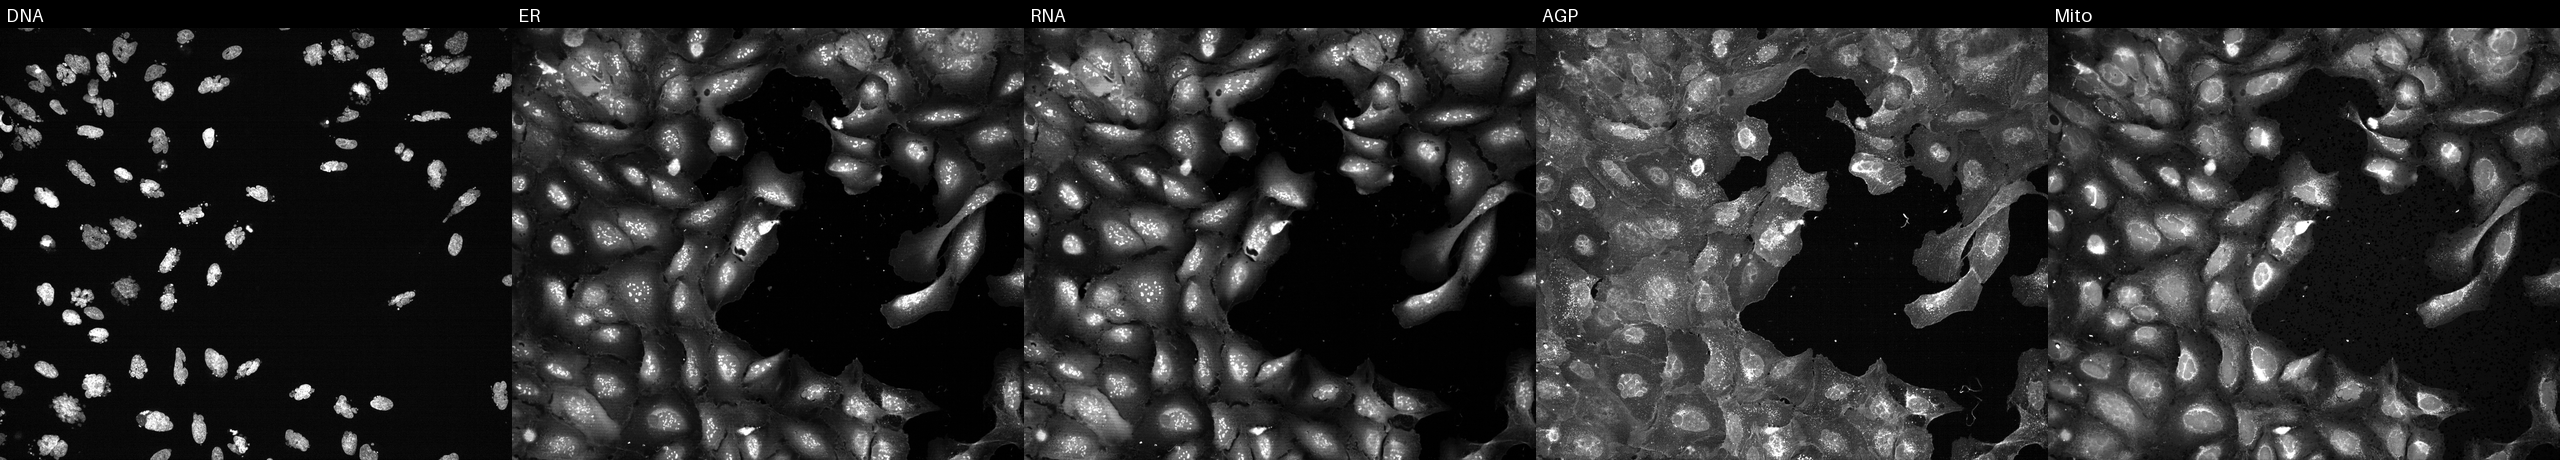
This image strip shows the five Cell Painting channels for a single field of U2OS cells treated with AMG900 (positive-control compound). Channels (left→right): Hoechst 33342, concanavalin A, SYTO 14, phalloidin and WGA, MitoTracker.